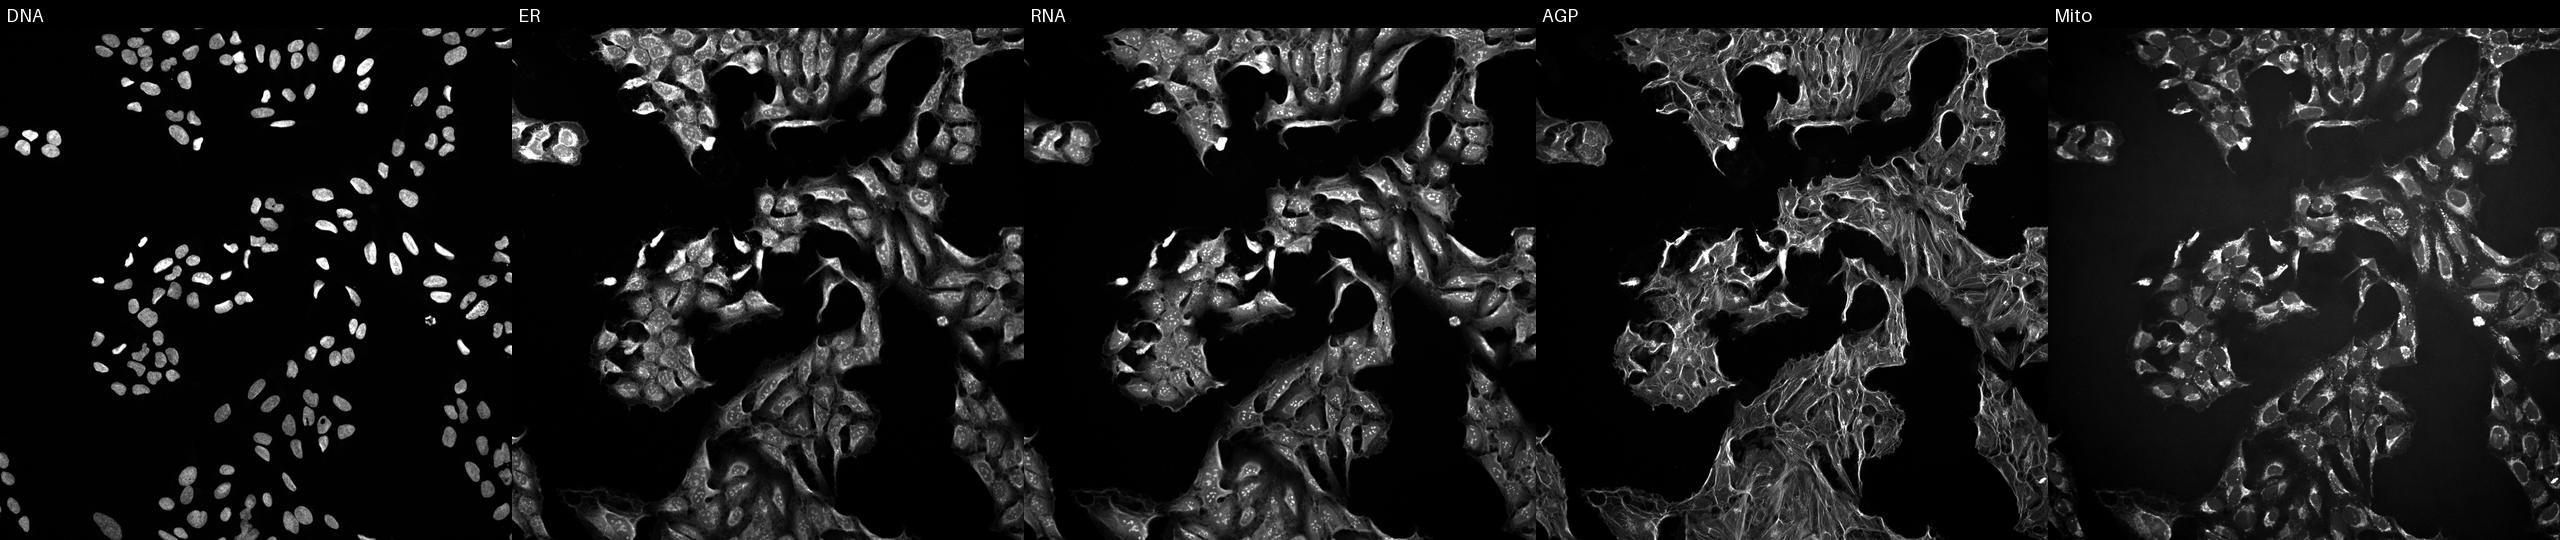
This image strip shows the five Cell Painting channels for a single field of U2OS cells exposed to a small-molecule compound (InChIKey RYMZZMVNJRMUDD-UHFFFAOYSA-N) (JUMP id JCP2022_081555). The five panels, left to right, show DNA (nuclei); ER (endoplasmic reticulum); RNA (nucleoli and cytoplasmic RNA); AGP (actin cytoskeleton, Golgi, and plasma membrane); Mito (mitochondria).